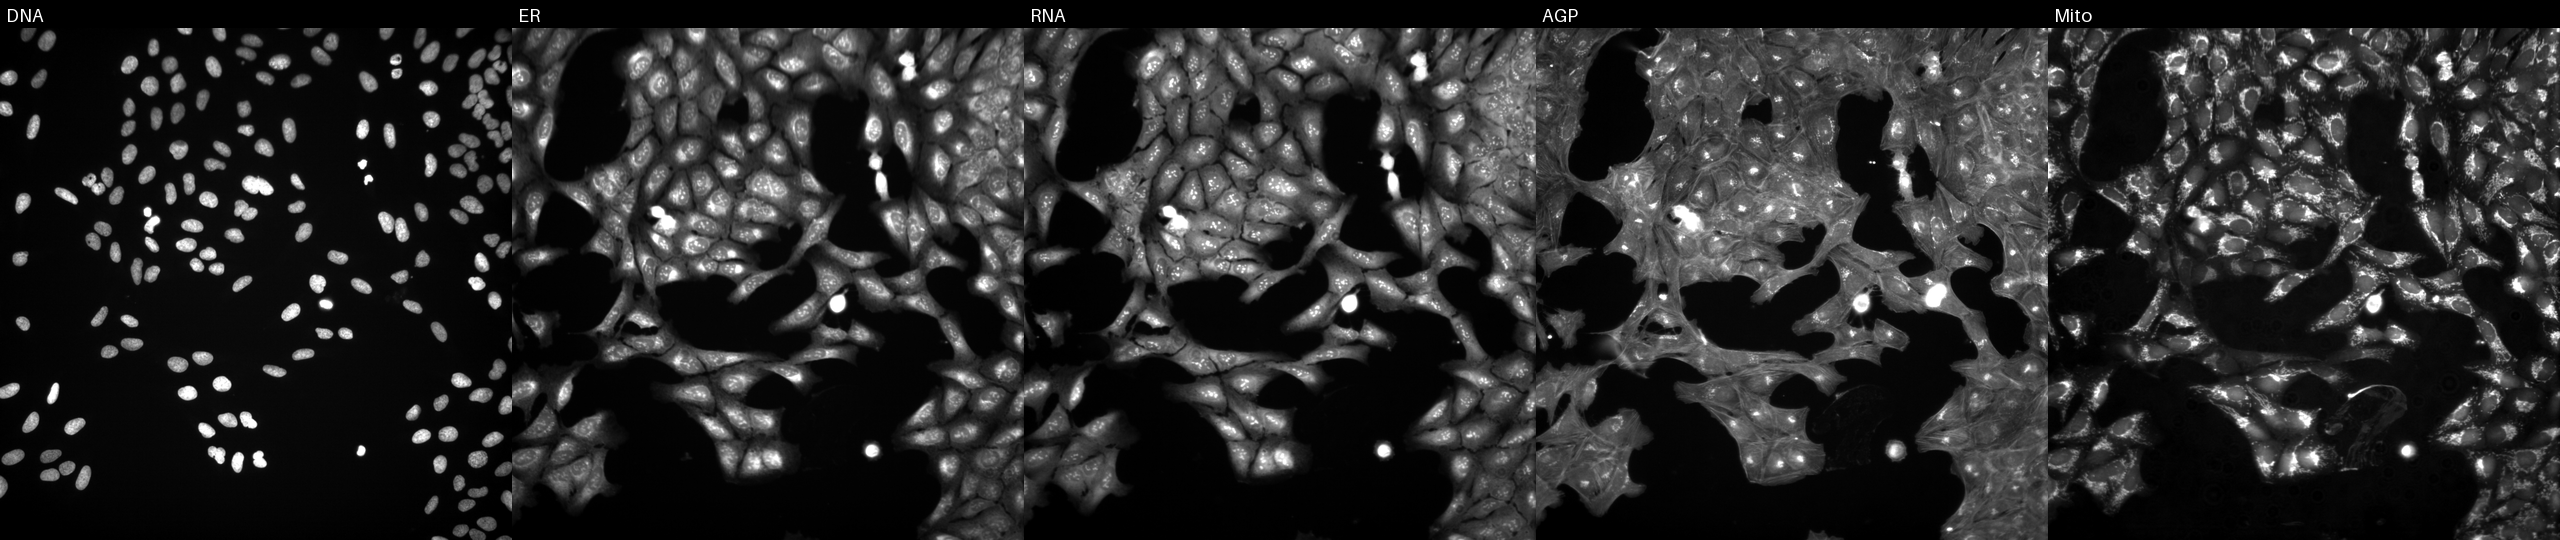
Five-channel Cell Painting image of U2OS cells exposed to DMSO alone as a negative control (JUMP id JCP2022_033924). The five panels, left to right, show Hoechst 33342, concanavalin A, SYTO 14, phalloidin and WGA, MitoTracker. Source 3, plate BR5867b3, well A23.